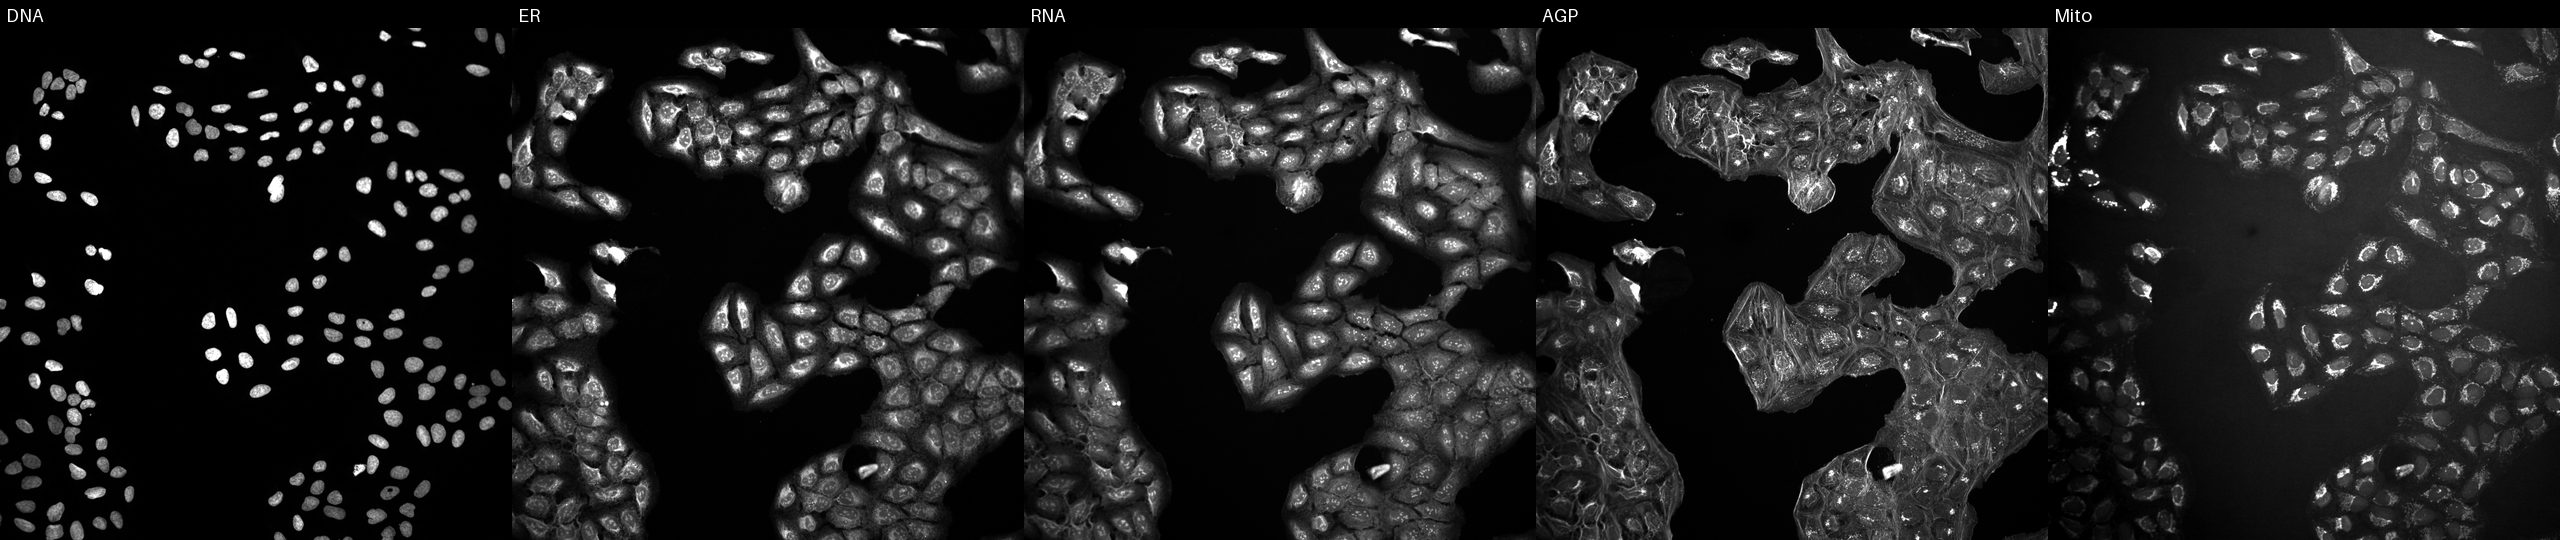
JUMP Cell Painting — COMPOUND plate. U2OS cells in an empty control well (no perturbation). Panels show, left to right, DNA (nuclei); ER (endoplasmic reticulum); RNA (nucleoli and cytoplasmic RNA); AGP (actin cytoskeleton, Golgi, and plasma membrane); Mito (mitochondria). Source 10, plate Dest210531-152324, well G21.